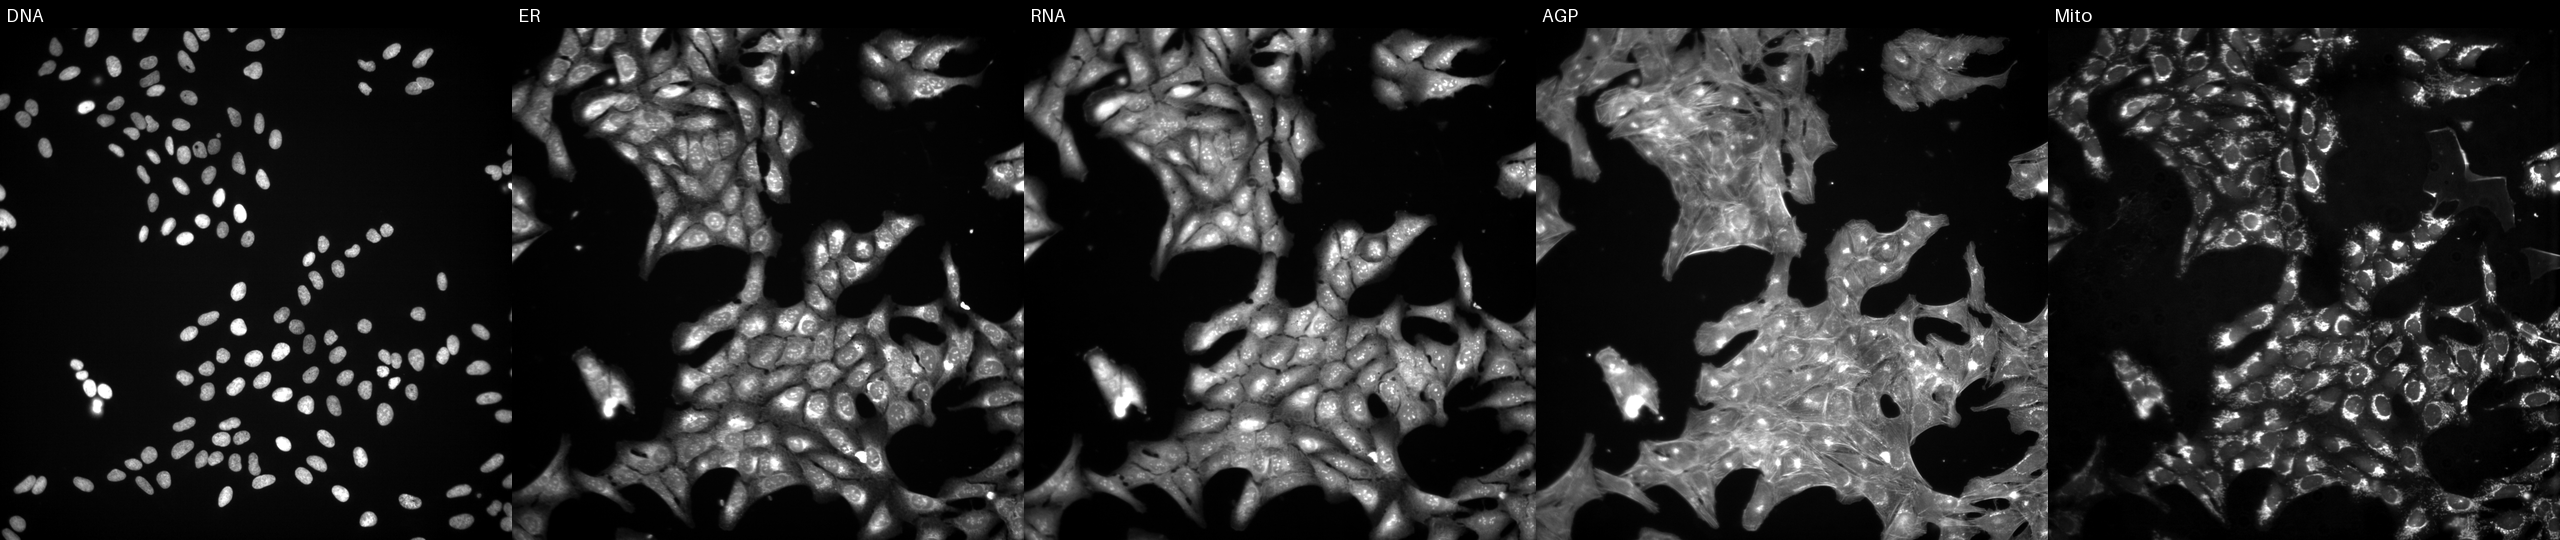
U2OS cells, Cell Painting assay, exposed to the positive-control compound dexamethasone (JUMP id JCP2022_025848). The five panels, left to right, show DNA, ER, RNA, AGP, and Mito. Each panel is percentile-stretched 16-bit fluorescence.